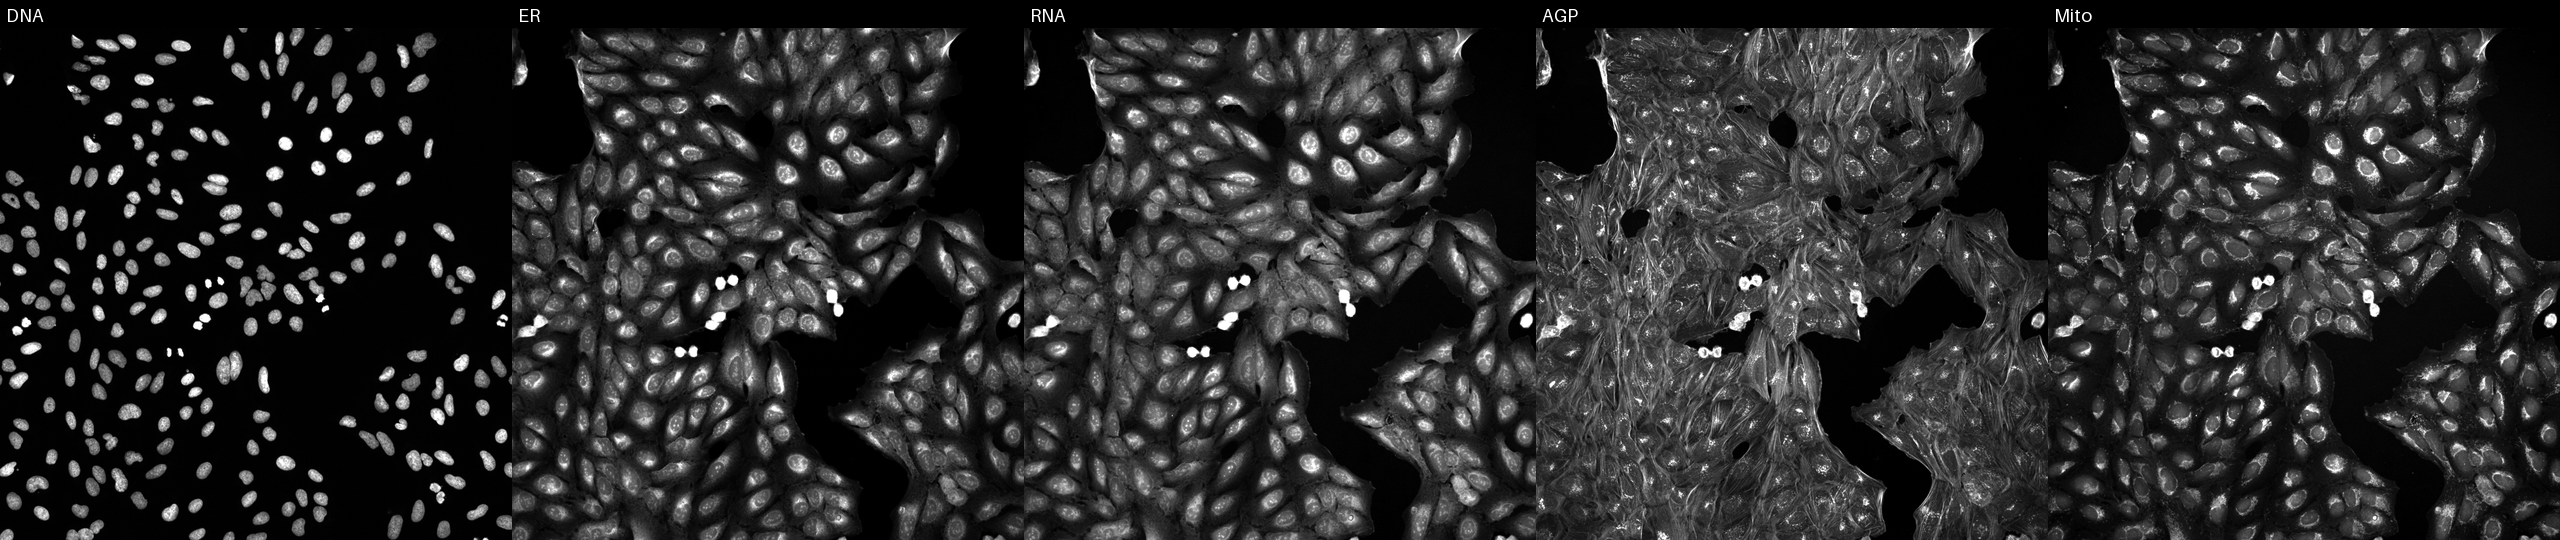
Five-channel Cell Painting image of U2OS cells perturbed with a small-molecule compound. The five panels, left to right, show DNA, ER, RNA, AGP, and Mito. Source 5, plate ACPJUM032, well A23.